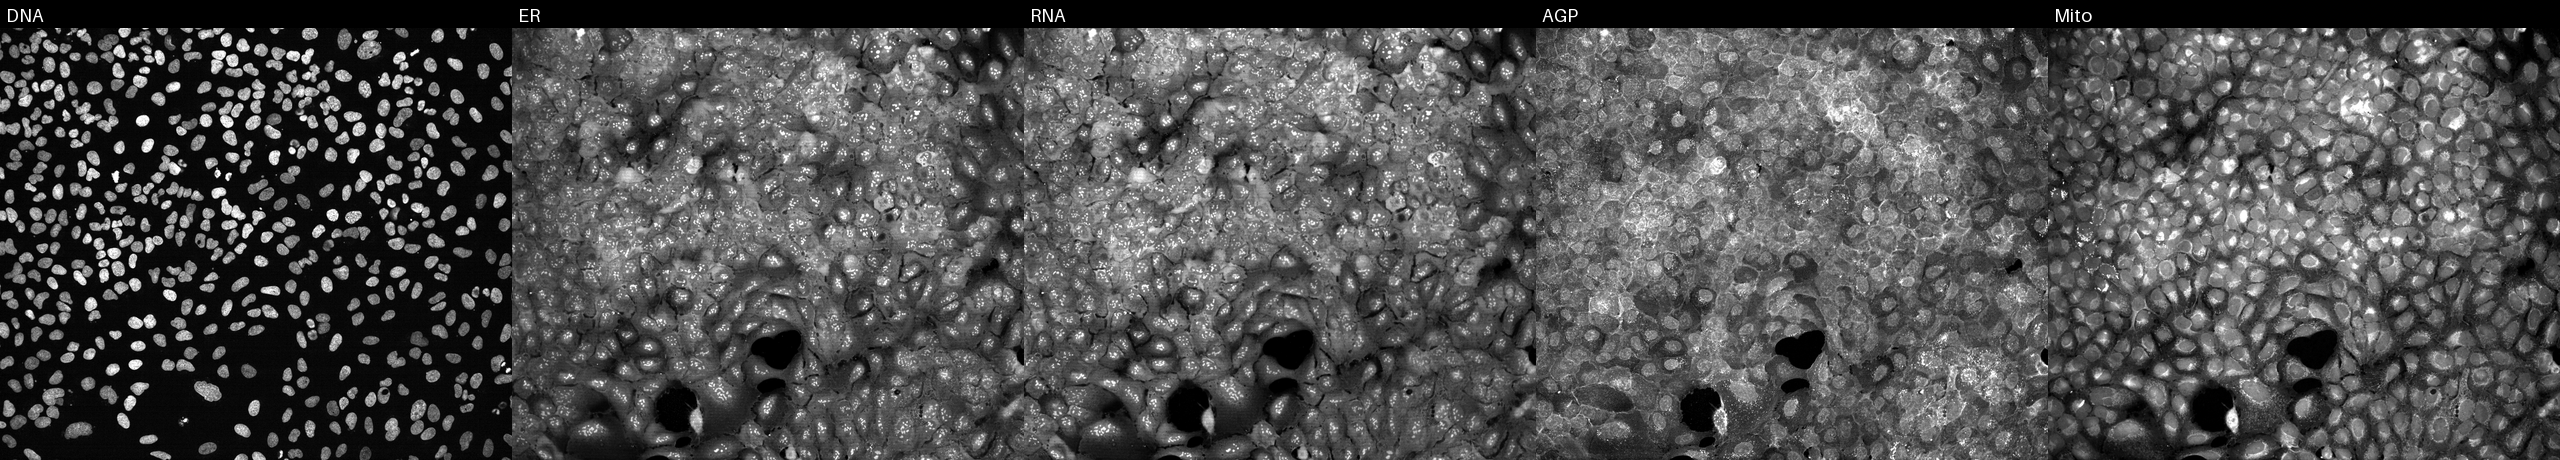
JUMP Cell Painting — CRISPR plate. U2OS cells with DCT knocked out by CRISPR (JUMP id JCP2022_801698). Channels (left→right): Hoechst 33342, concanavalin A, SYTO 14, phalloidin and WGA, MitoTracker.